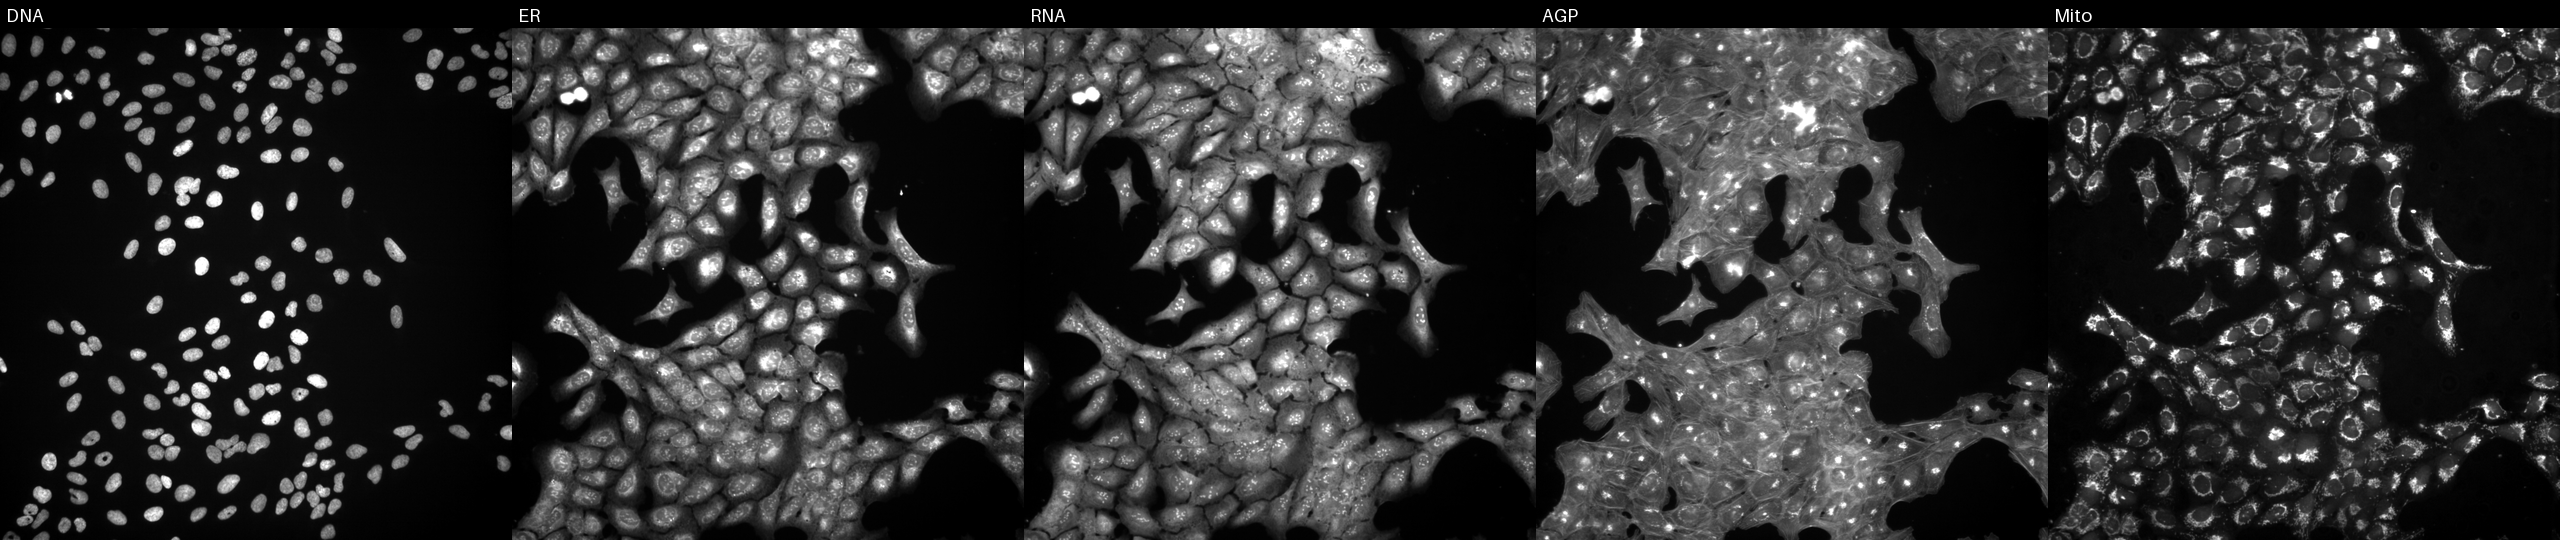
High-content fluorescence microscopy (Cell Painting). Cell line: U2OS. Perturbation: perturbed with a small-molecule compound (InChIKey YYBLWHVEYGGCRC-UHFFFAOYSA-N) (JUMP id JCP2022_111632). The five panels, left to right, show DNA (nuclei); ER (endoplasmic reticulum); RNA (nucleoli and cytoplasmic RNA); AGP (actin cytoskeleton, Golgi, and plasma membrane); Mito (mitochondria).